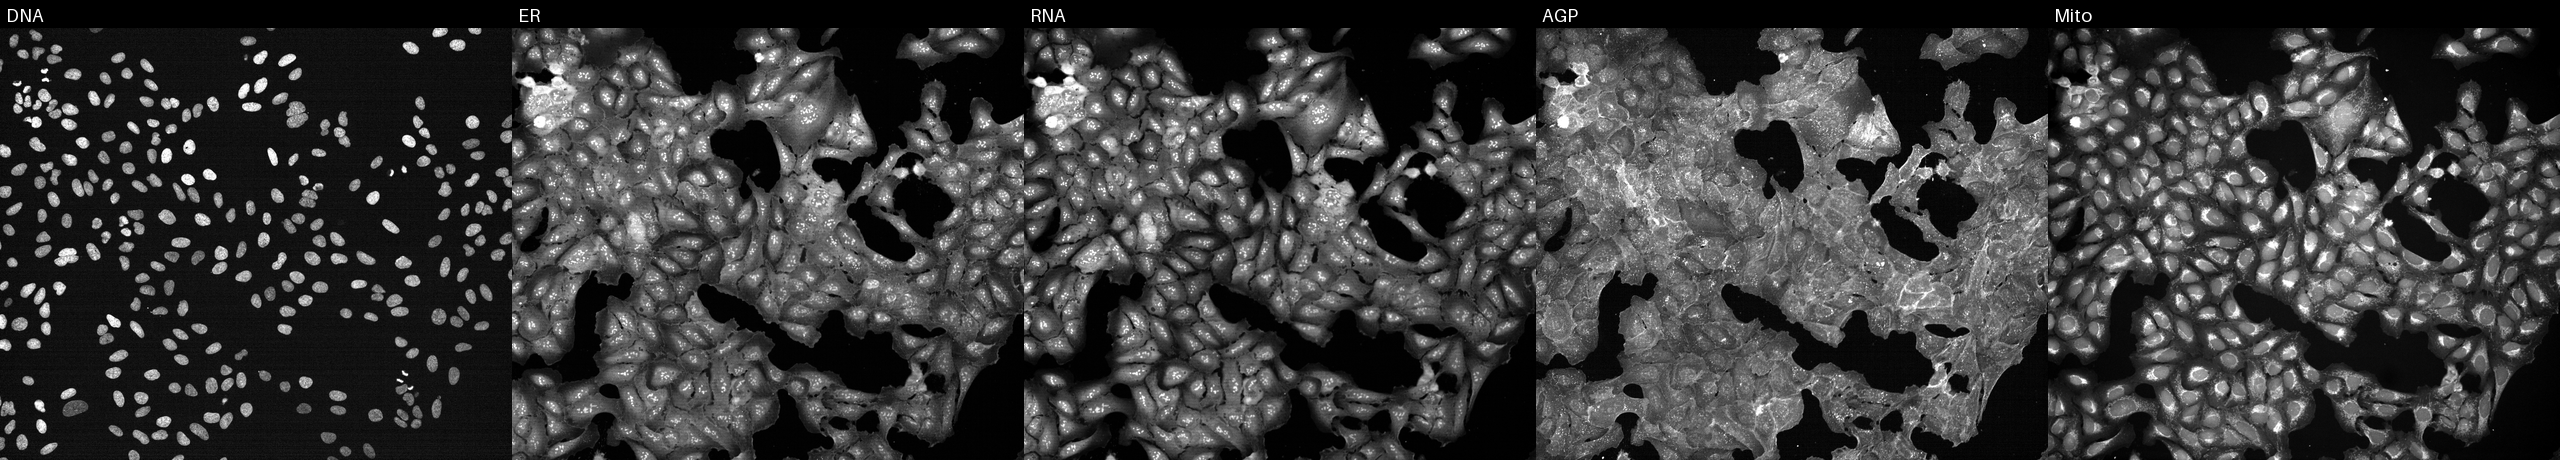
High-content fluorescence microscopy (Cell Painting). Cell line: U2OS. Perturbation: treated with DMSO vehicle only (negative control) (JUMP id JCP2022_033924). The five panels, left to right, show DNA (nuclei); ER (endoplasmic reticulum); RNA (nucleoli and cytoplasmic RNA); AGP (actin cytoskeleton, Golgi, and plasma membrane); Mito (mitochondria). Source 7, plate CP2-SC1-25, well H17.